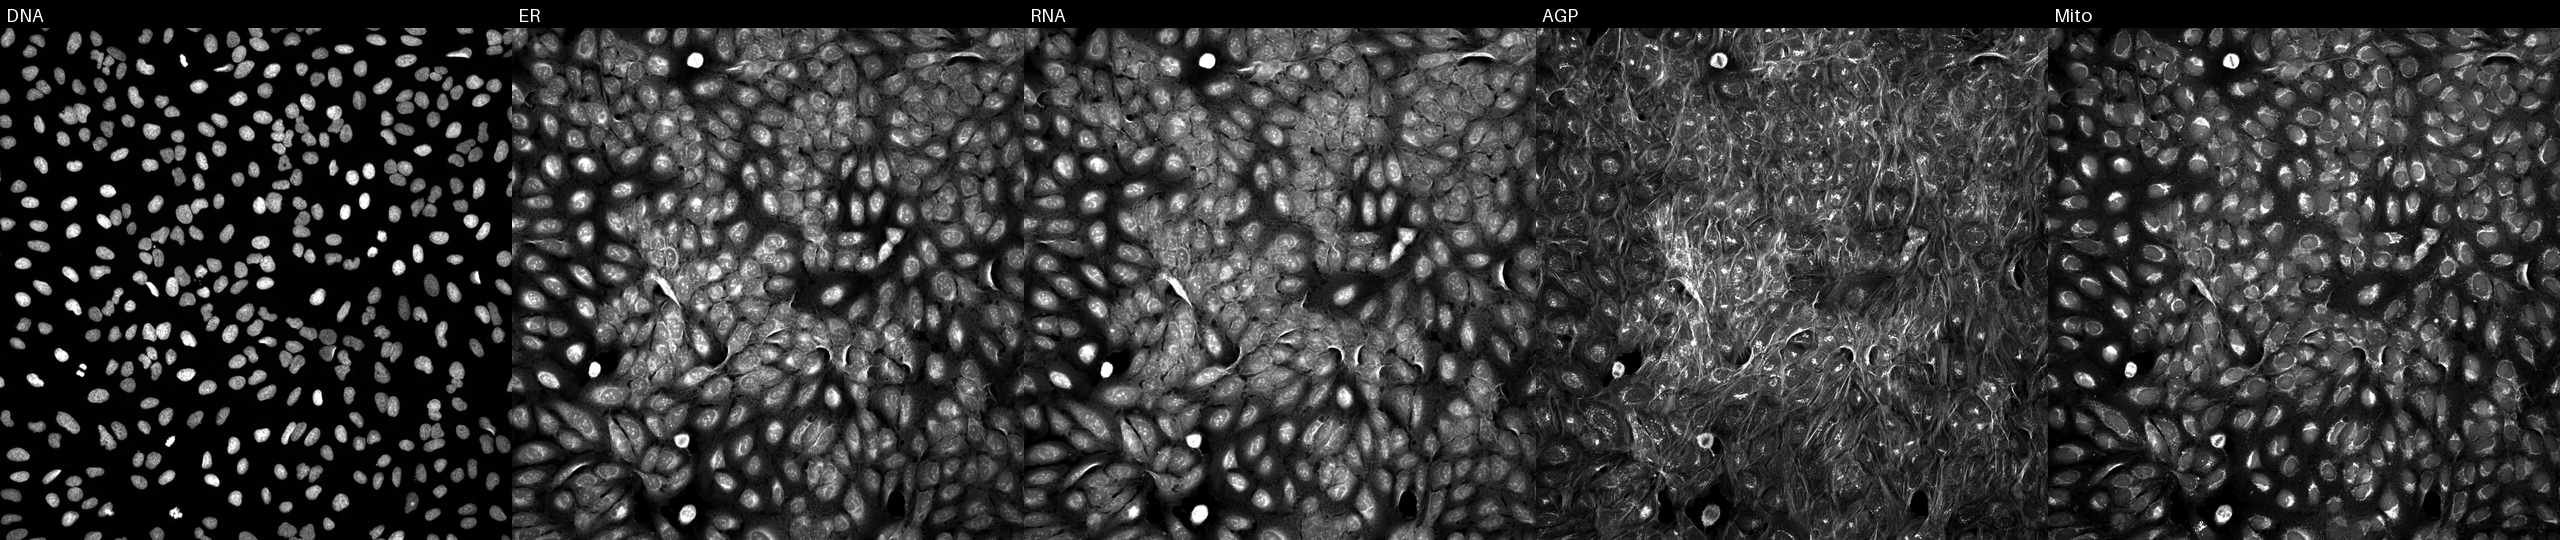
This image strip shows the five Cell Painting channels for a single field of U2OS cells perturbed with a small-molecule compound (JUMP id JCP2022_062023). From left to right: DNA, ER, RNA, AGP, and Mito. Source 5, plate ACPJUM051, well P08.